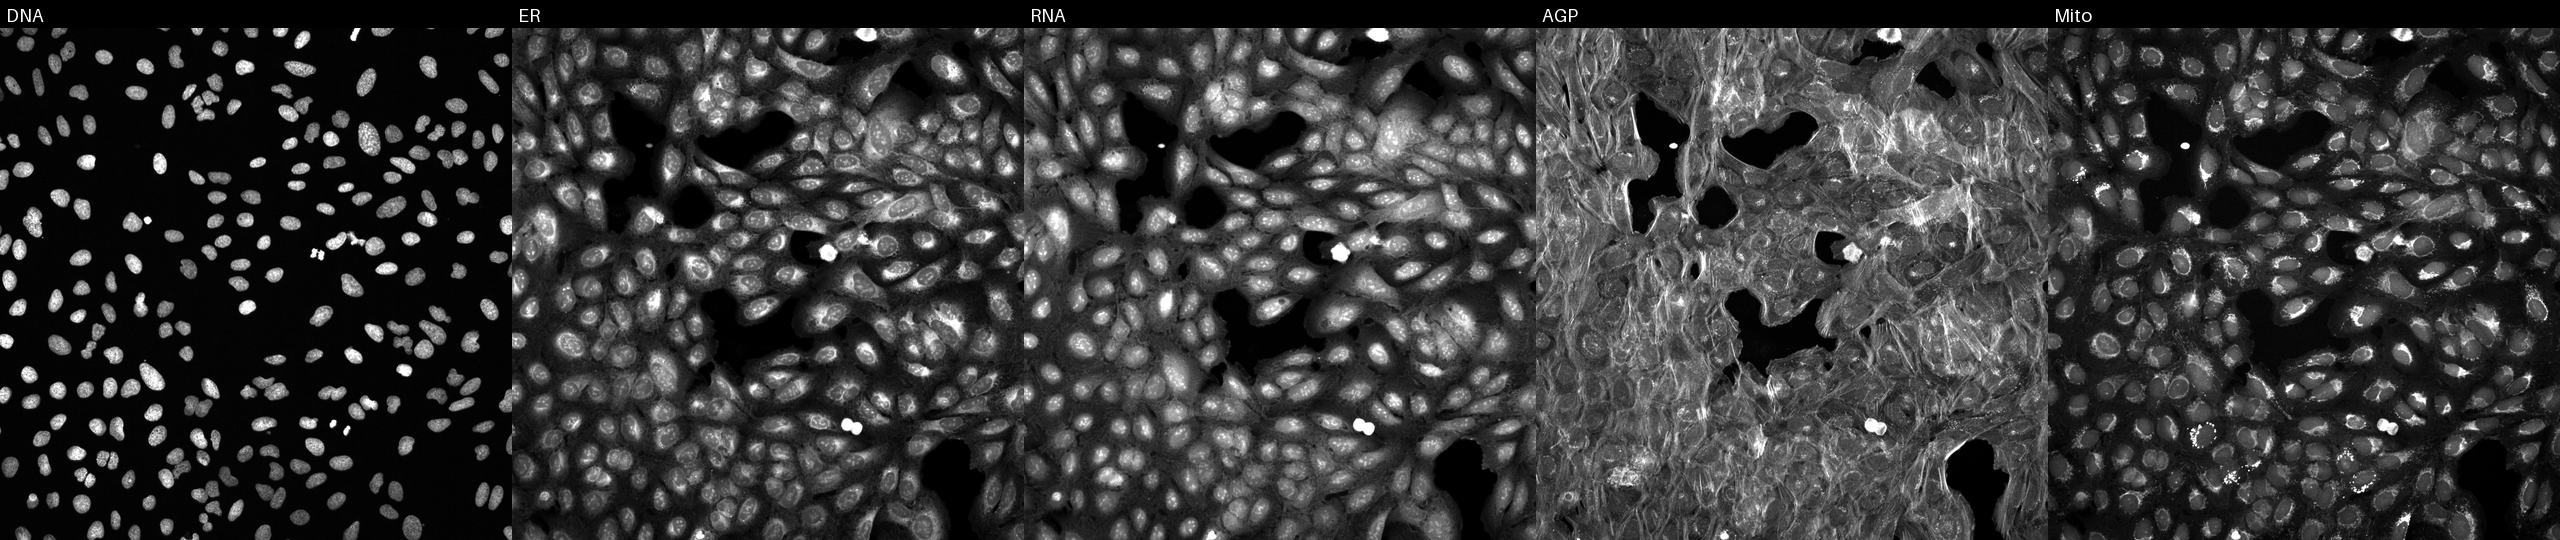
High-content fluorescence microscopy (Cell Painting). Cell line: U2OS. Perturbation: exposed to a small-molecule compound (InChIKey QQGWEXFLMJGCAL-UHFFFAOYSA-N) (JUMP id JCP2022_075182). Channels (left→right): DNA (nuclei); ER (endoplasmic reticulum); RNA (nucleoli and cytoplasmic RNA); AGP (actin cytoskeleton, Golgi, and plasma membrane); Mito (mitochondria). Source 6, plate 110000294901, well J05.